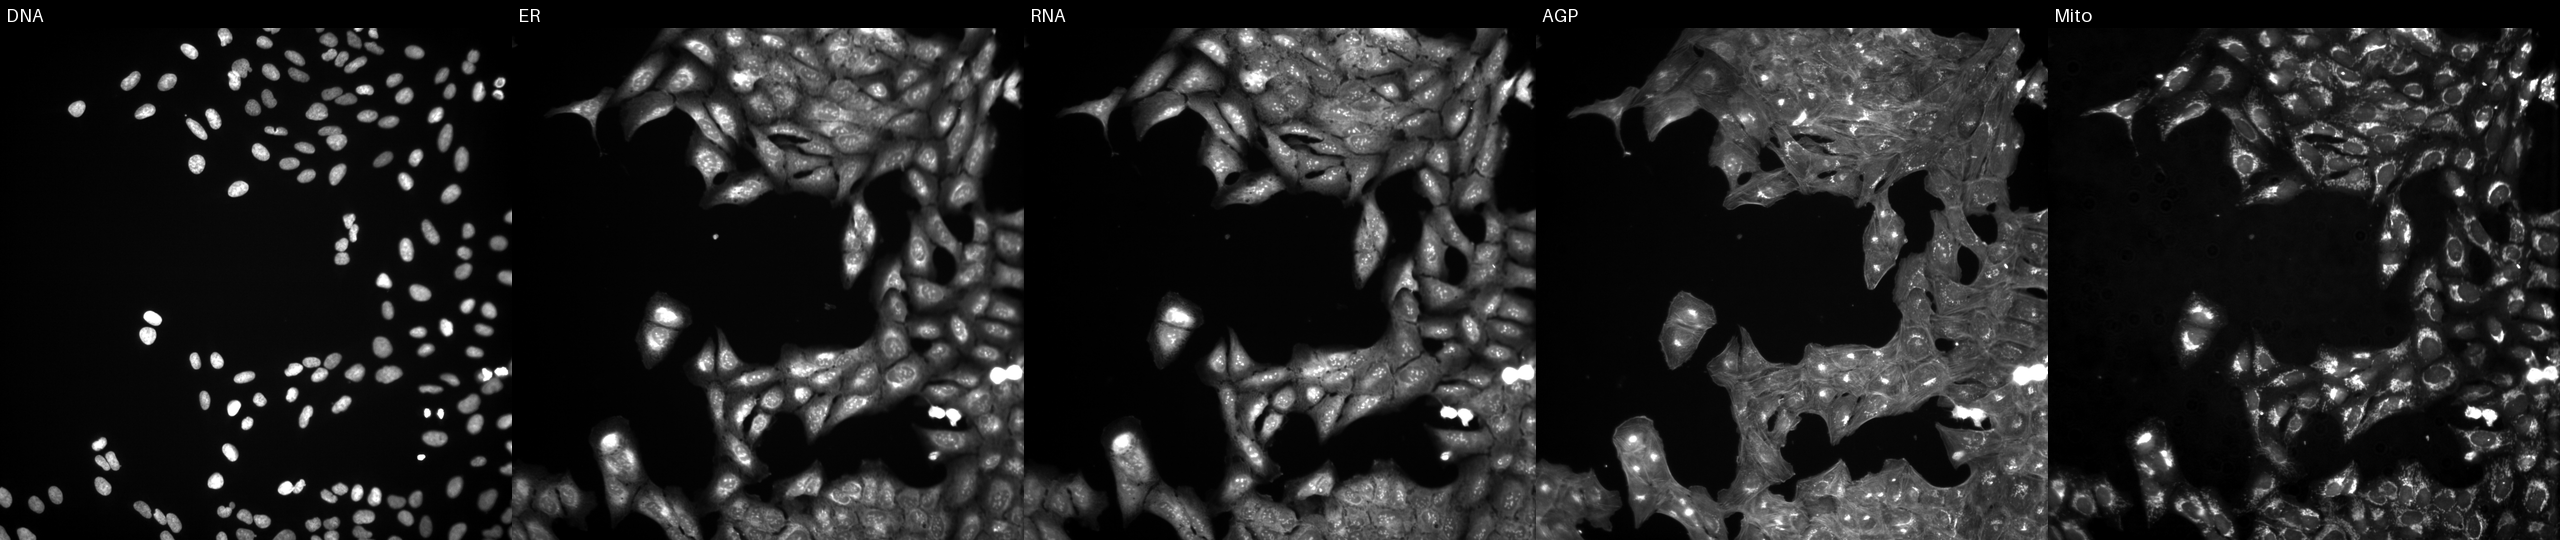
This image strip shows the five Cell Painting channels for a single field of U2OS cells exposed to DMSO alone as a negative control (JUMP id JCP2022_033924). Channels (left→right): DNA, ER, RNA, AGP, and Mito. Source 3, plate JCPQC052, well F24.